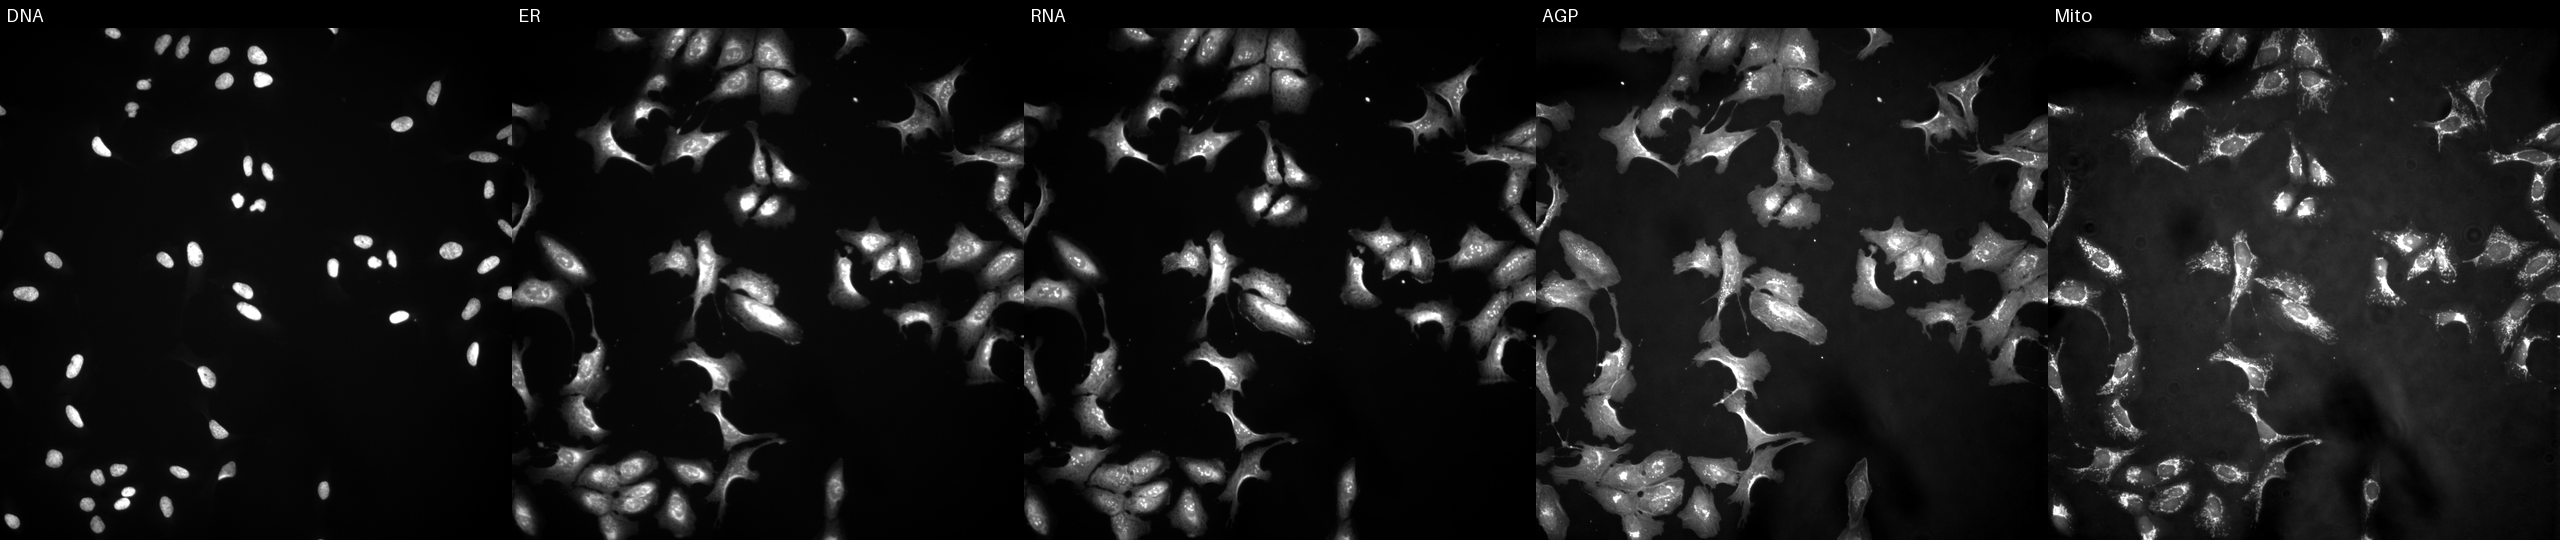
JUMP Cell Painting — ORF plate. U2OS cells overexpressing SLC9A9 via ORF transduction. Panels show, left to right, DNA (nuclei); ER (endoplasmic reticulum); RNA (nucleoli and cytoplasmic RNA); AGP (actin cytoskeleton, Golgi, and plasma membrane); Mito (mitochondria).